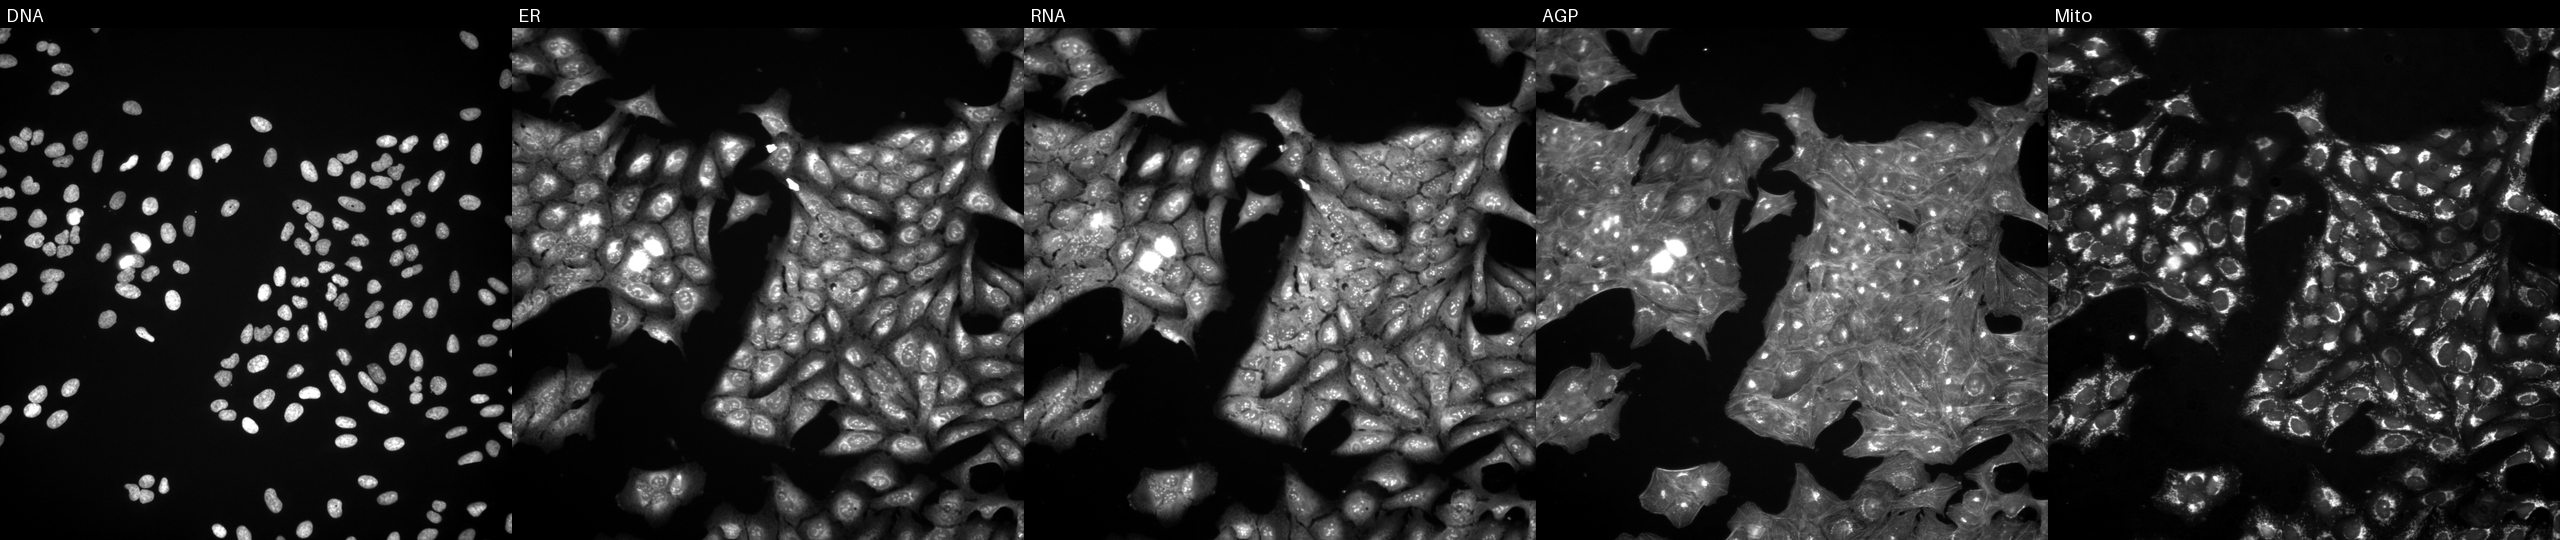
Five-channel Cell Painting image of U2OS cells perturbed with a small-molecule compound. The five panels, left to right, show DNA (nuclei); ER (endoplasmic reticulum); RNA (nucleoli and cytoplasmic RNA); AGP (actin cytoskeleton, Golgi, and plasma membrane); Mito (mitochondria).